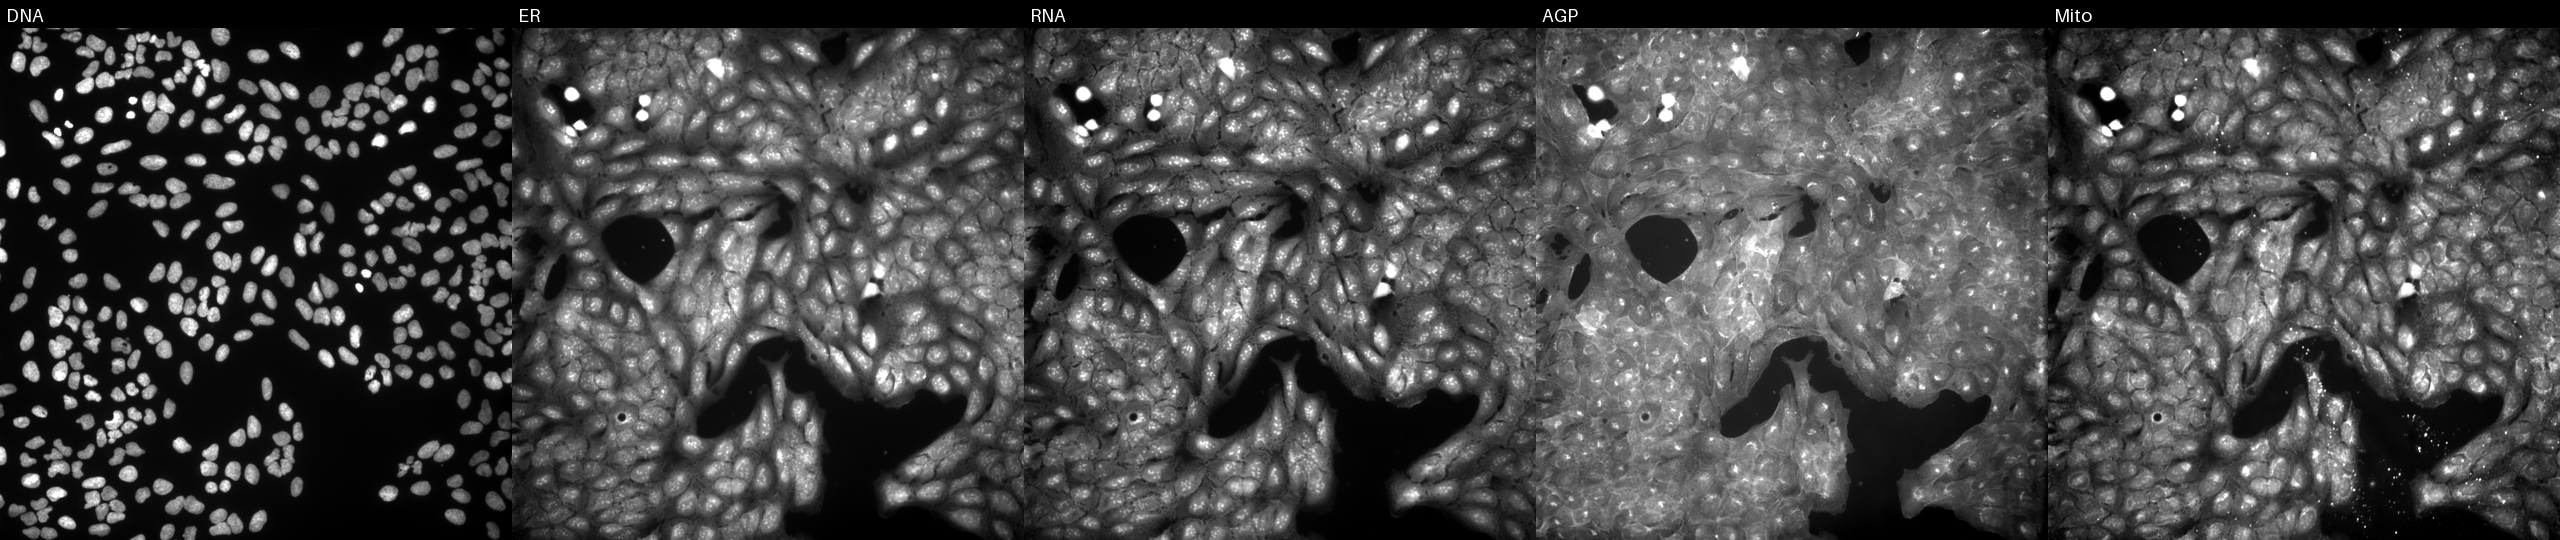
High-content fluorescence microscopy (Cell Painting). Cell line: U2OS. Perturbation: treated with DMSO vehicle only (negative control). Panels show, left to right, DNA, ER, RNA, AGP, and Mito.